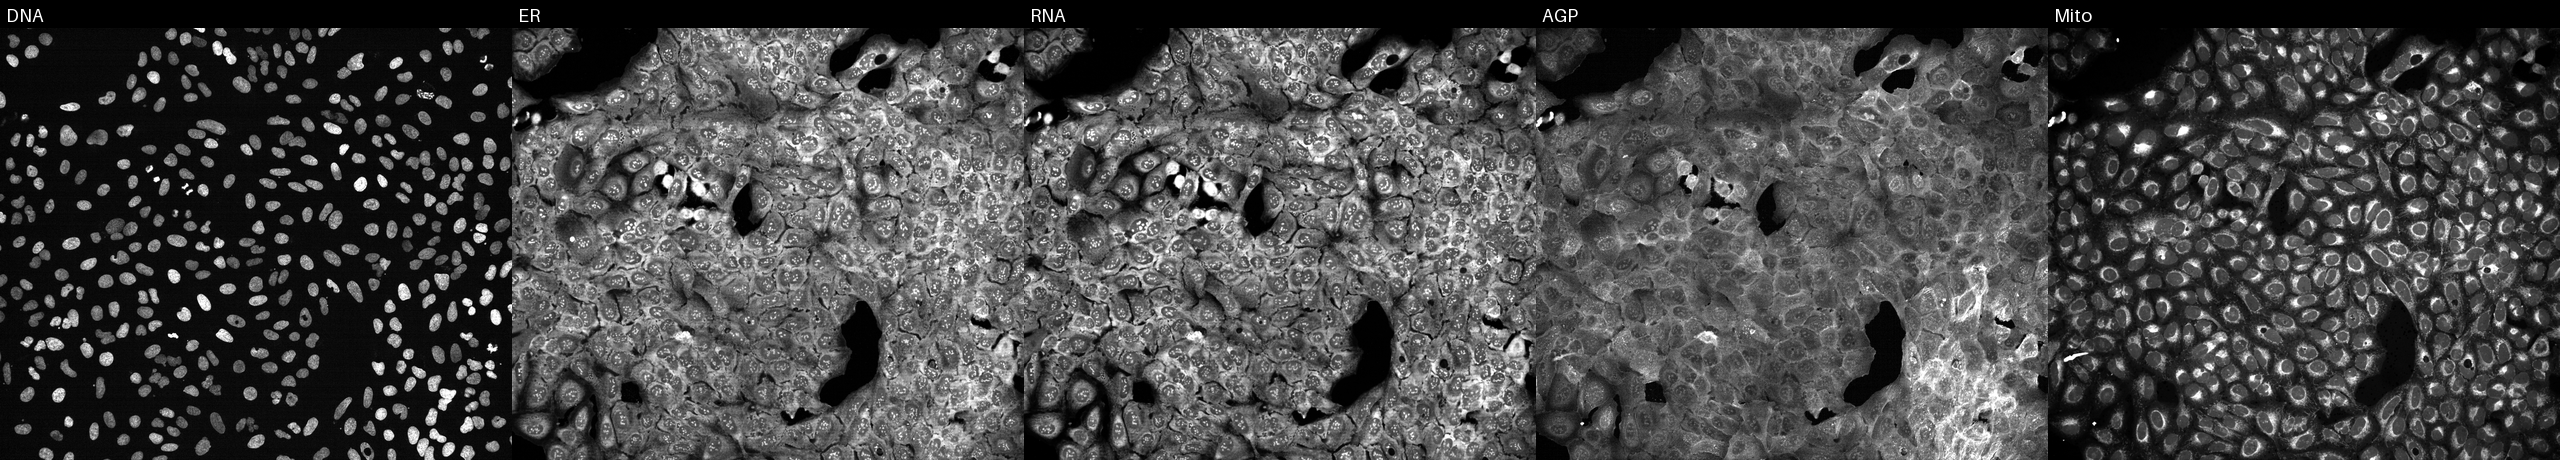
This image strip shows the five Cell Painting channels for a single field of U2OS cells with VNN3 knocked out by CRISPR. Channels (left→right): DNA (nuclei); ER (endoplasmic reticulum); RNA (nucleoli and cytoplasmic RNA); AGP (actin cytoskeleton, Golgi, and plasma membrane); Mito (mitochondria).